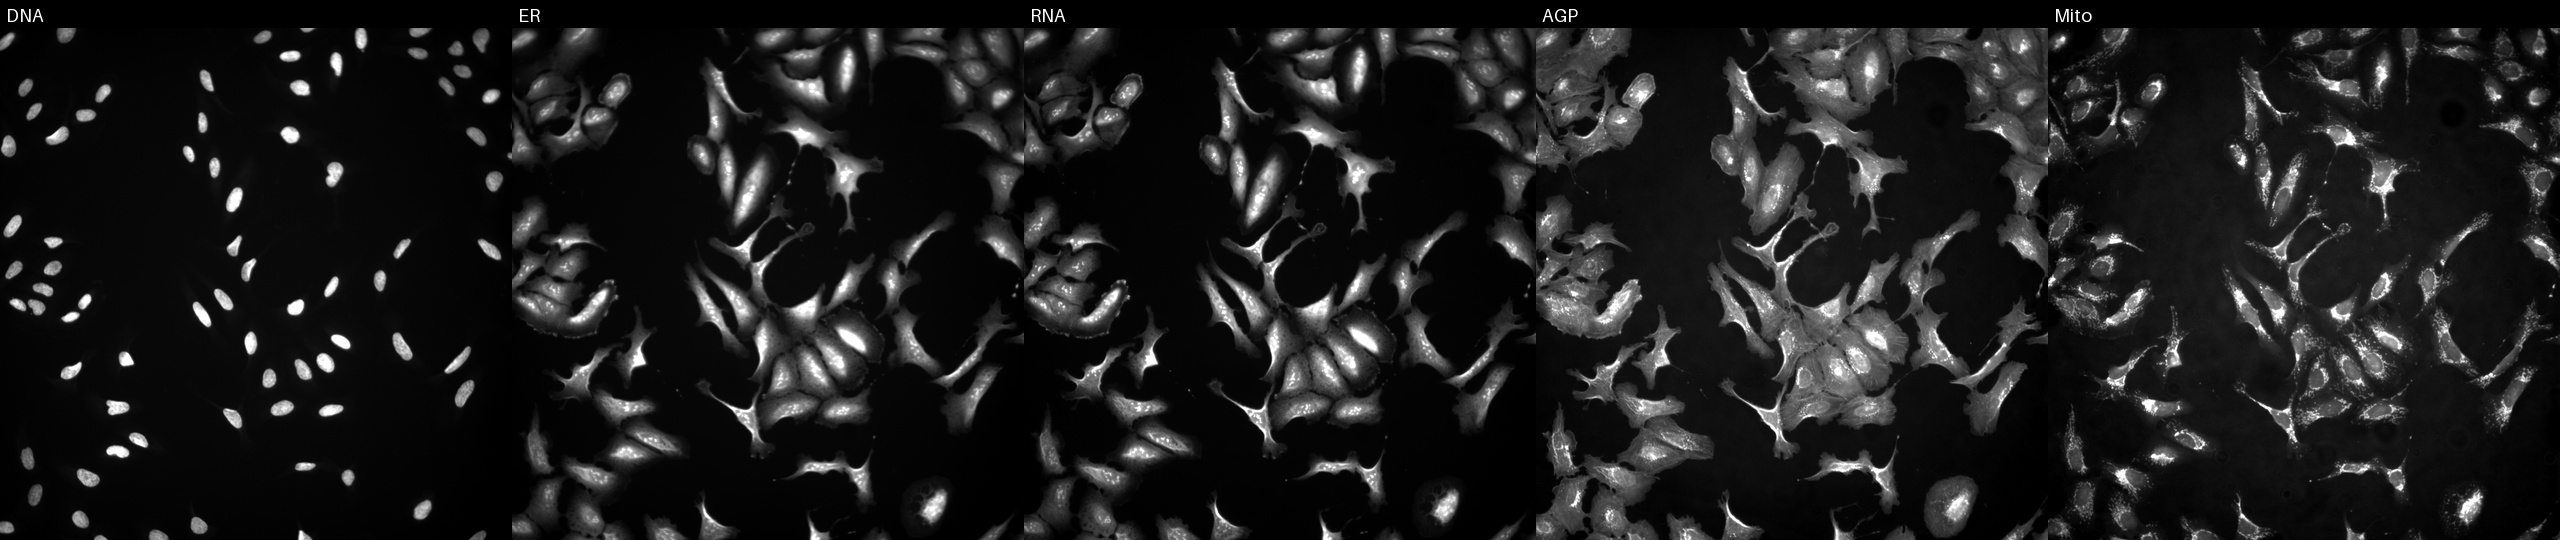
JUMP Cell Painting — ORF plate. U2OS cells overexpressing CHMP2B via ORF transduction (JUMP id JCP2022_907454). Panels show, left to right, Hoechst 33342, concanavalin A, SYTO 14, phalloidin and WGA, MitoTracker.